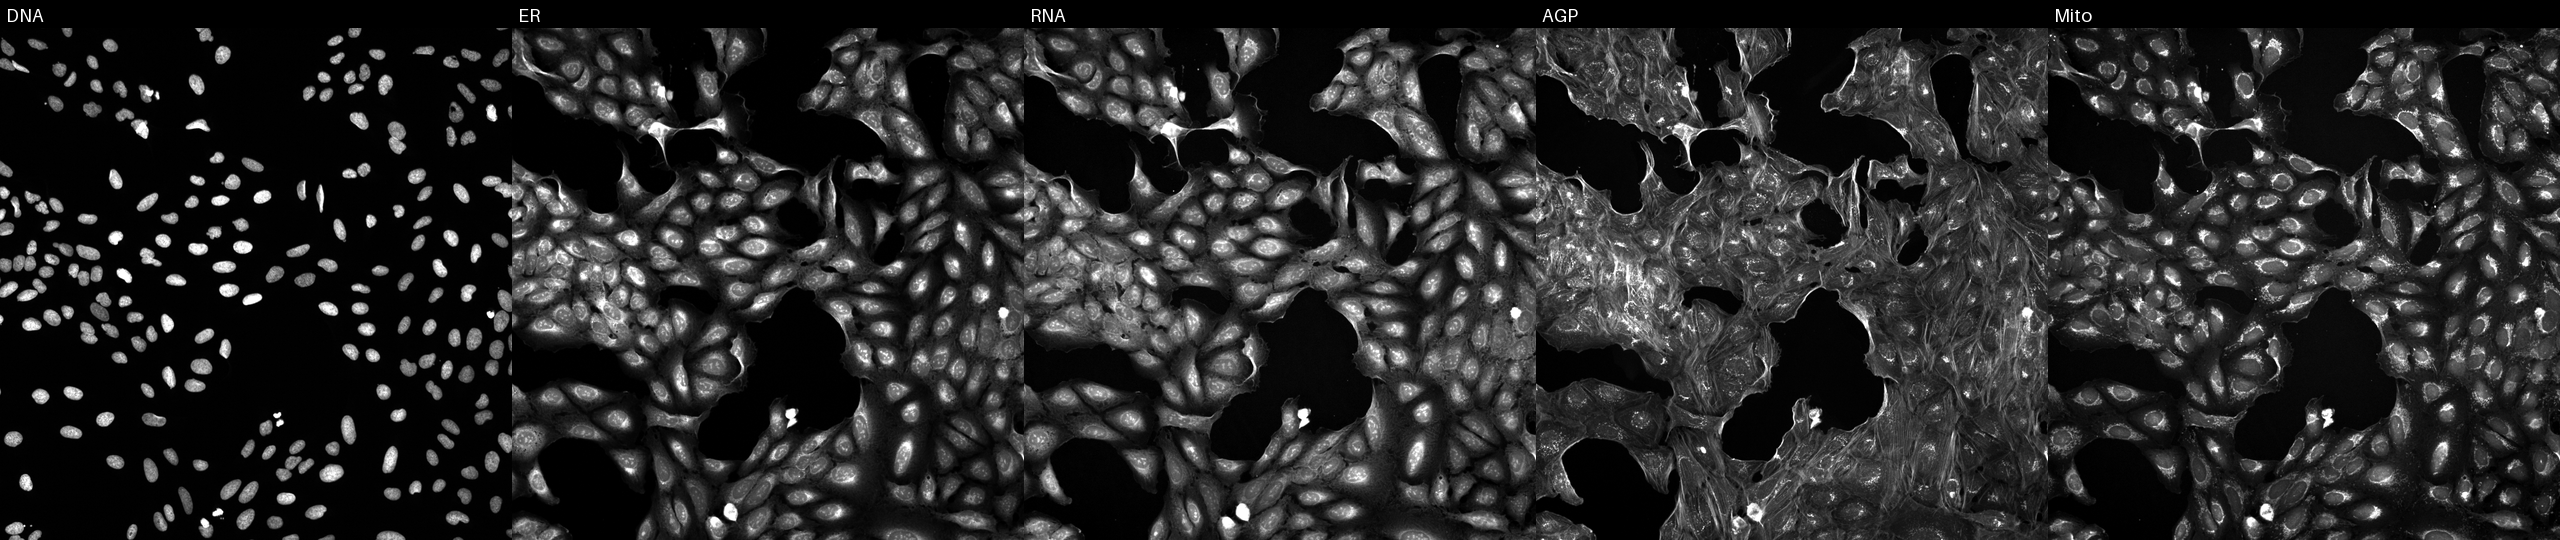
This image strip shows the five Cell Painting channels for a single field of U2OS cells perturbed with a small-molecule compound [SMILES: CCCCCCCCCCCCCCCCOc1nc2ccc(C)cc2c(=O)o1] (JUMP id JCP2022_056730). Panels show, left to right, Hoechst 33342, concanavalin A, SYTO 14, phalloidin and WGA, MitoTracker. Source 5, plate ACPJUM032, well G11.